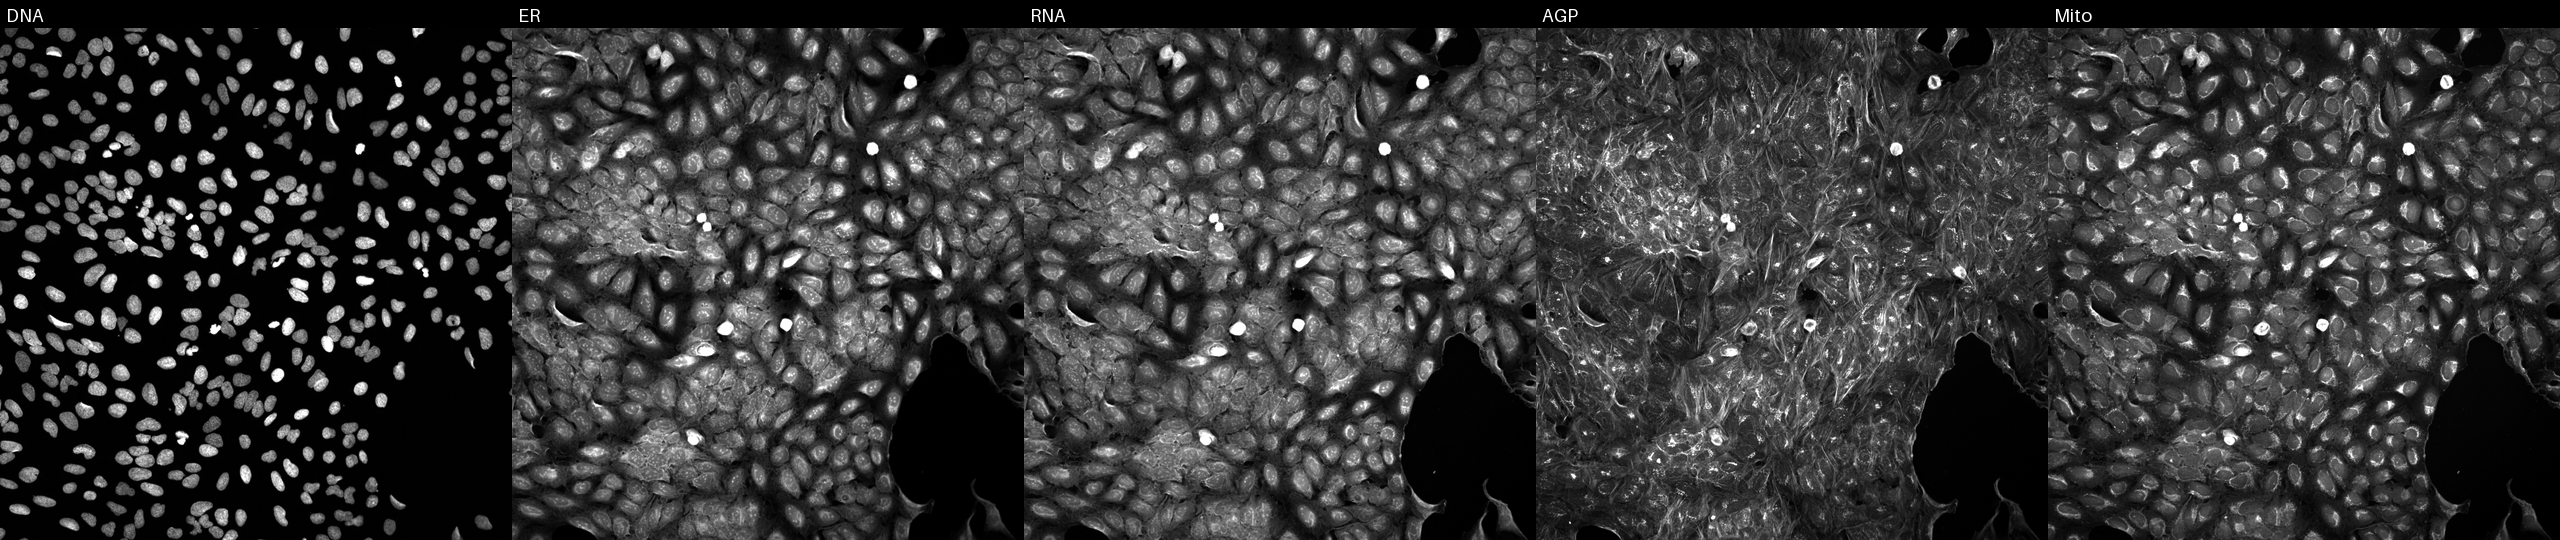
Five-channel Cell Painting image of U2OS cells perturbed with a small-molecule compound (InChIKey UJYIQULVVQVWNW-UHFFFAOYSA-N). Channels (left→right): DNA, ER, RNA, AGP, and Mito.